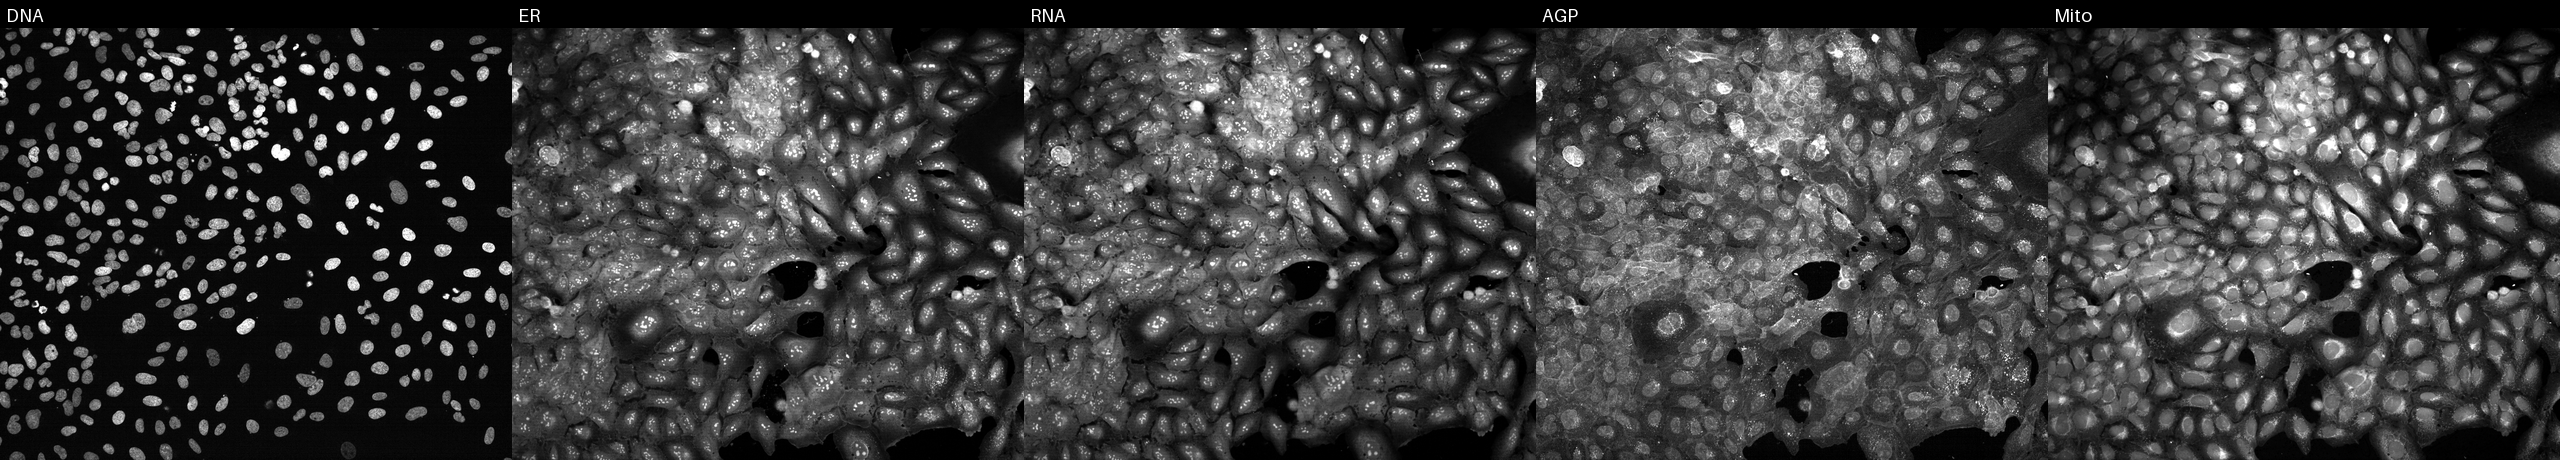
High-content fluorescence microscopy (Cell Painting). Cell line: U2OS. Perturbation: with NMT2 knocked out by CRISPR (JUMP id JCP2022_804627). Channels (left→right): DNA (nuclei); ER (endoplasmic reticulum); RNA (nucleoli and cytoplasmic RNA); AGP (actin cytoskeleton, Golgi, and plasma membrane); Mito (mitochondria).